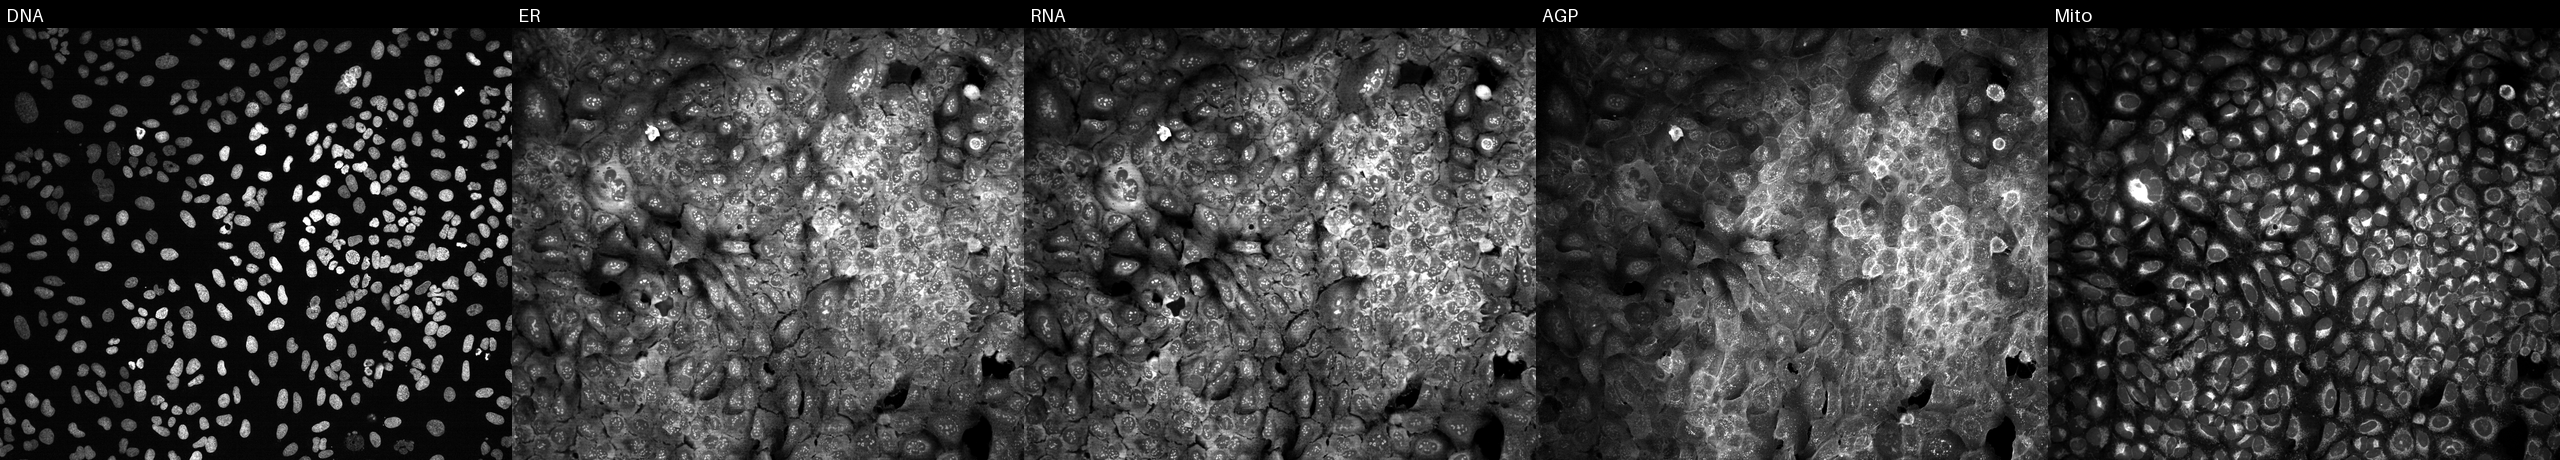
High-content fluorescence microscopy (Cell Painting). Cell line: U2OS. Perturbation: with GTF3C4 knocked out by CRISPR. From left to right: Hoechst 33342, concanavalin A, SYTO 14, phalloidin and WGA, MitoTracker.